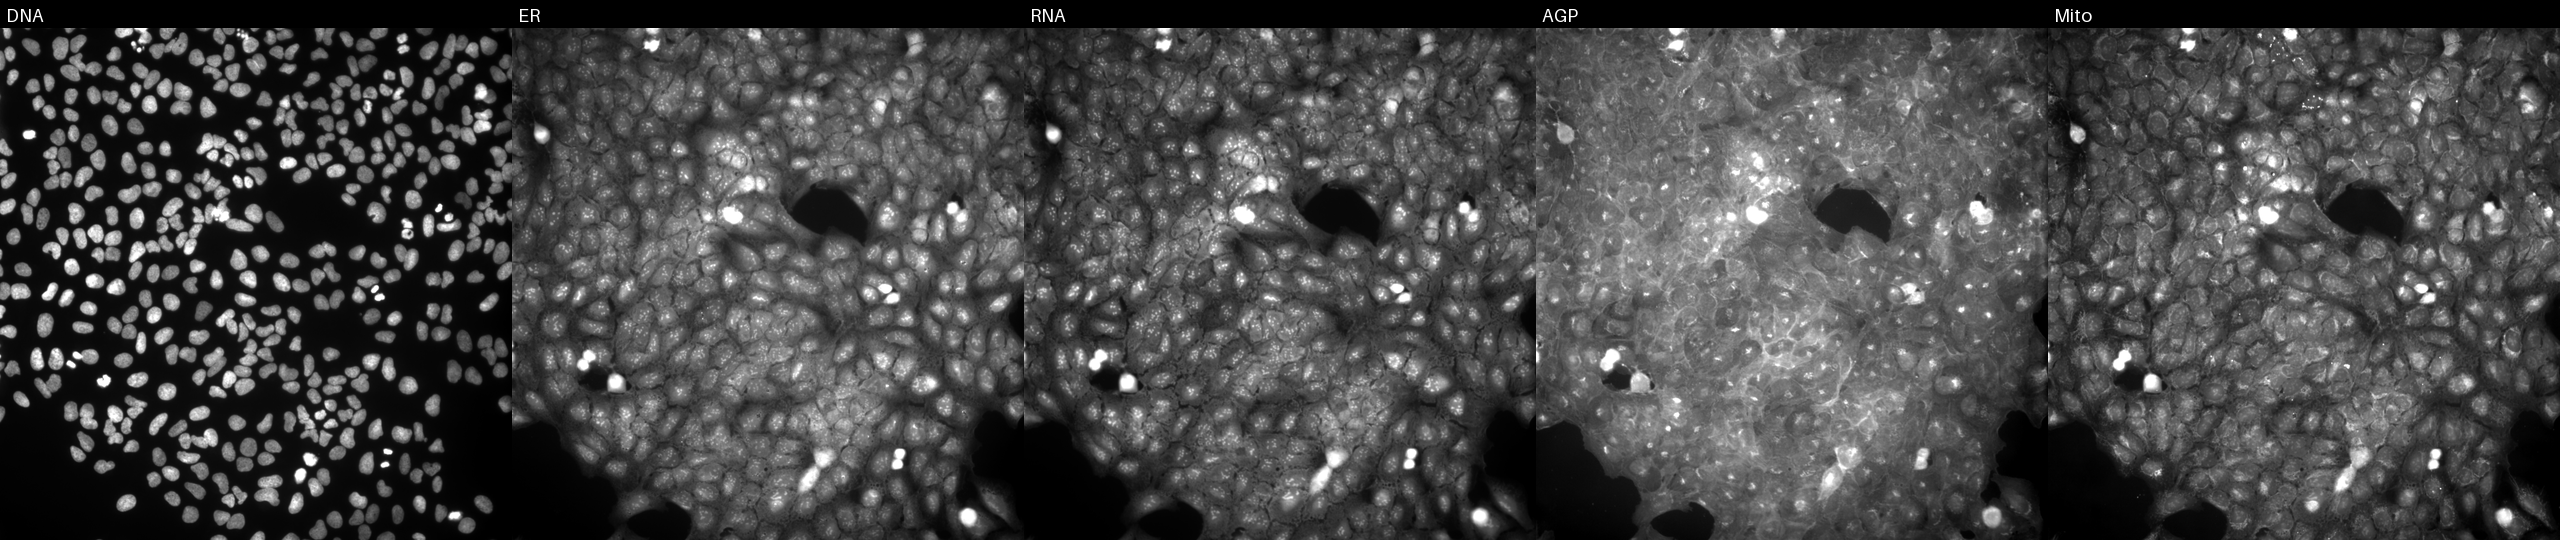
U2OS cells, Cell Painting assay, treated with a small-molecule compound (InChIKey ZAXZXIBBEKHDIK-UHFFFAOYSA-N) (JUMP id JCP2022_112170). Channels (left→right): DNA, ER, RNA, AGP, and Mito. Each panel is percentile-stretched 16-bit fluorescence.